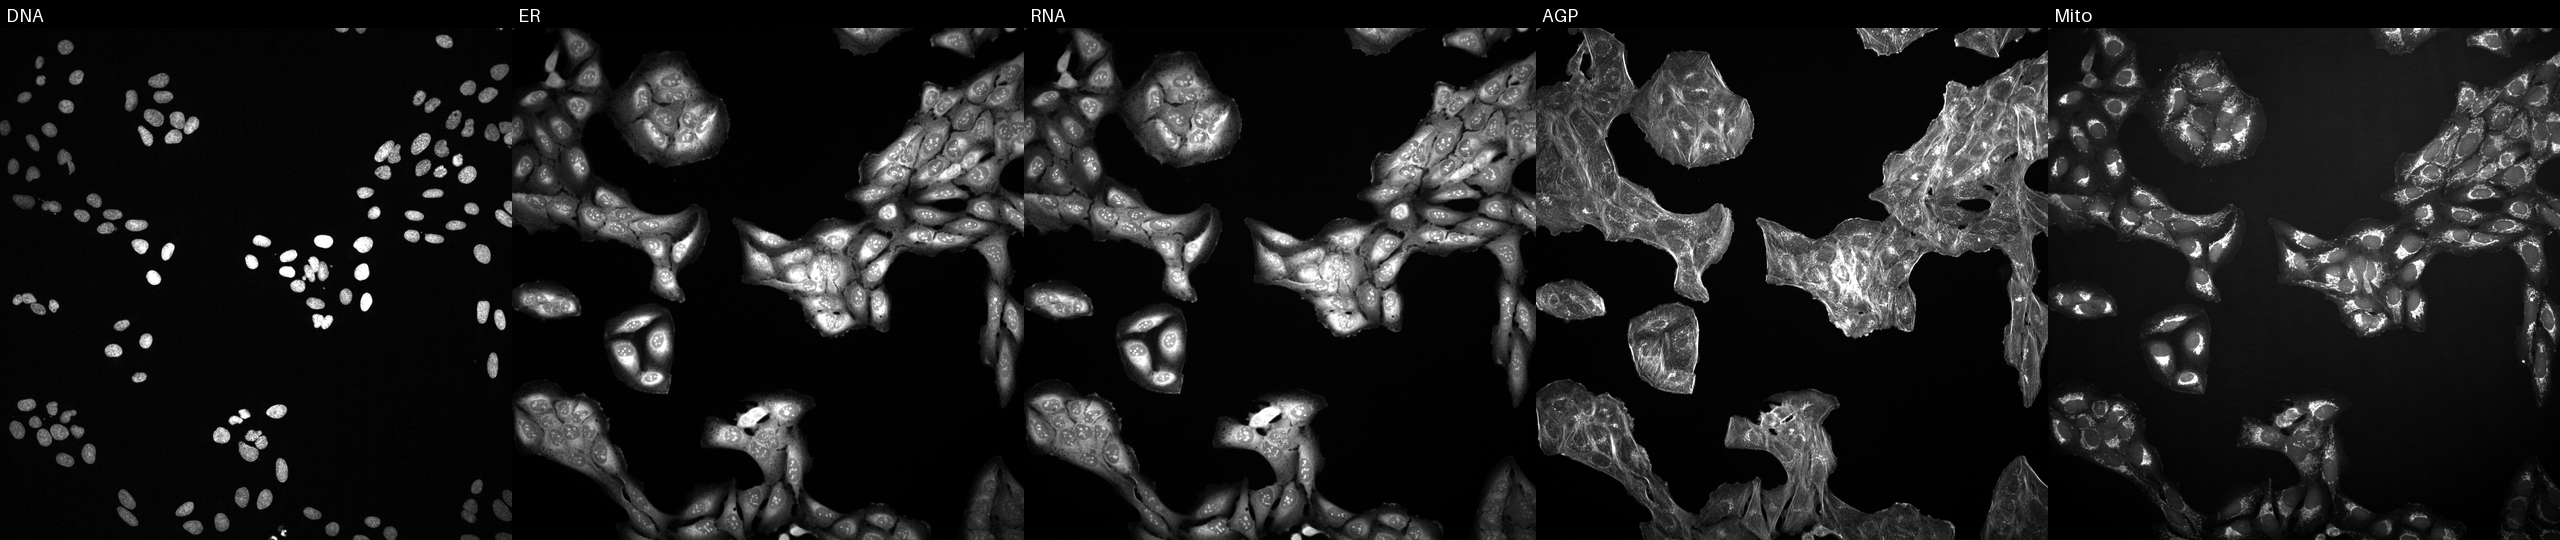
High-content fluorescence microscopy (Cell Painting). Cell line: U2OS. Perturbation: exposed to a small-molecule compound (InChIKey HCRKCZRJWPKOAR-UHFFFAOYSA-N) [SMILES: CCNC1CN(CCCOC)S(=O)(=O)c2sc(S(N)(=O)=O)cc21]. Channels (left→right): DNA (nuclei); ER (endoplasmic reticulum); RNA (nucleoli and cytoplasmic RNA); AGP (actin cytoskeleton, Golgi, and plasma membrane); Mito (mitochondria).